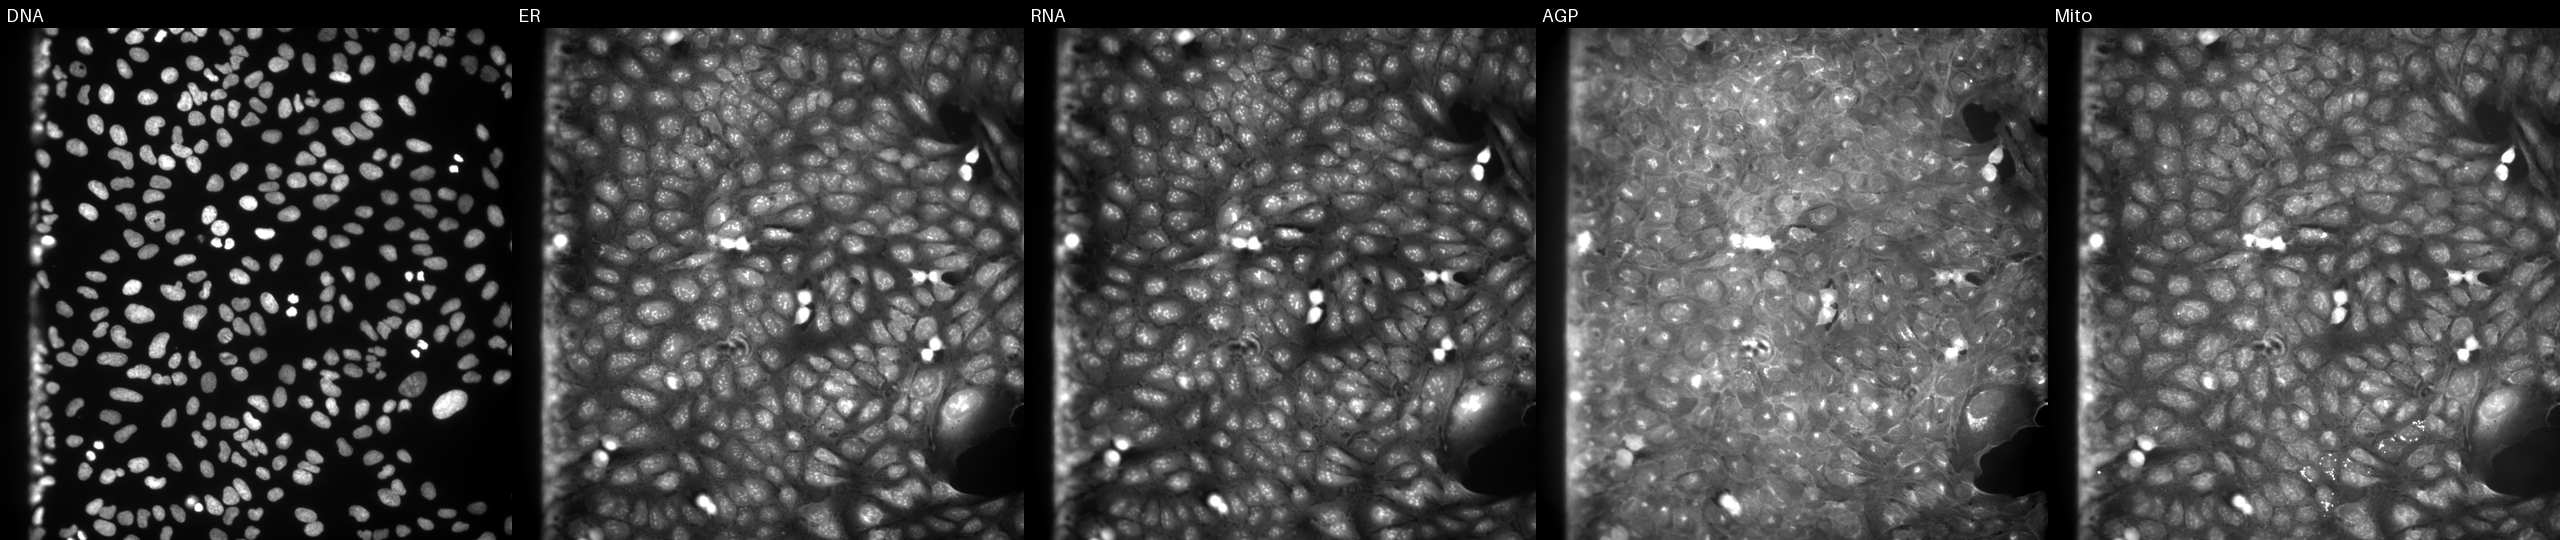
U2OS cells, Cell Painting assay, perturbed with a small-molecule compound (JUMP id JCP2022_046532). From left to right: DNA, ER, RNA, AGP, and Mito. Each panel is percentile-stretched 16-bit fluorescence.